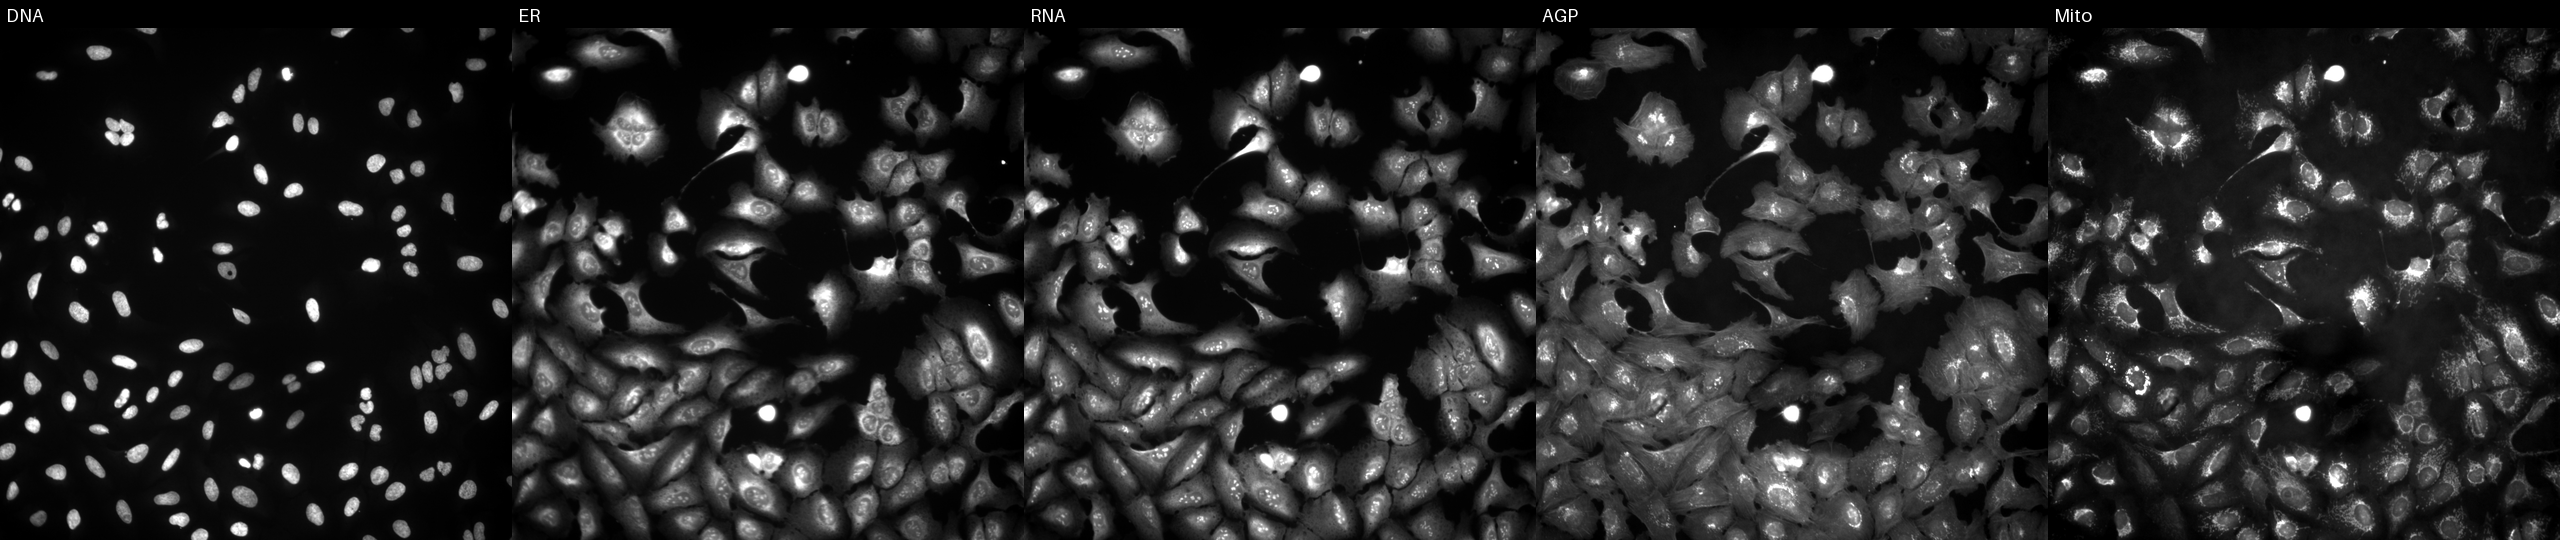
U2OS cells, Cell Painting assay, overexpressing VIT via ORF transduction (JUMP id JCP2022_906286). From left to right: DNA (nuclei); ER (endoplasmic reticulum); RNA (nucleoli and cytoplasmic RNA); AGP (actin cytoskeleton, Golgi, and plasma membrane); Mito (mitochondria). Each panel is percentile-stretched 16-bit fluorescence. Source 4, plate BR00124790, well F02.